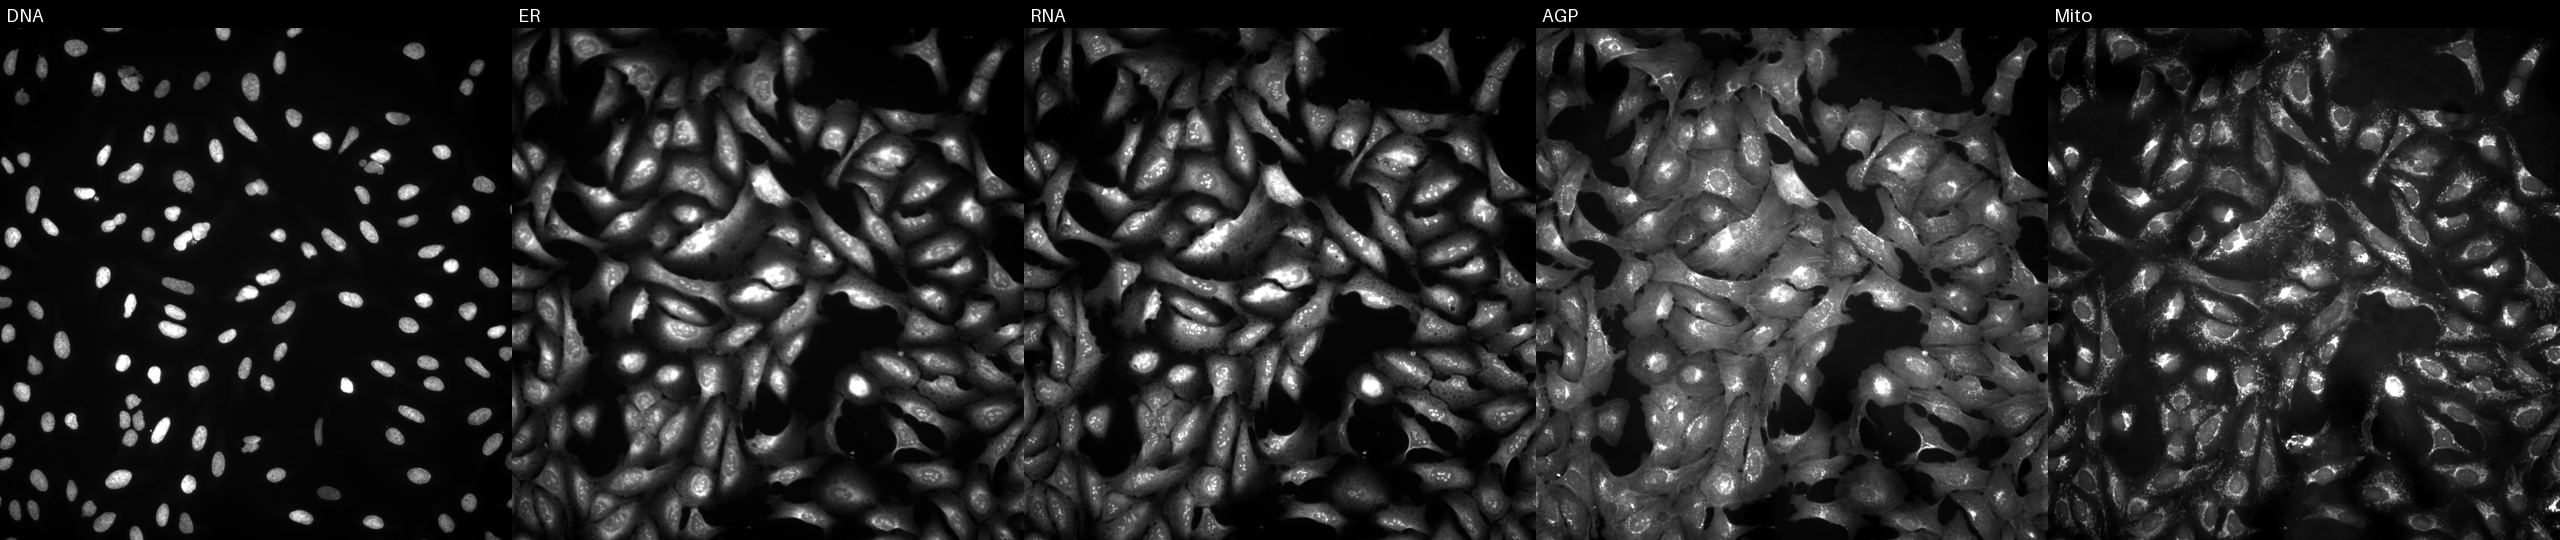
Five-channel Cell Painting image of U2OS cells with C2CD6 overexpressed (ORF). The five panels, left to right, show DNA, ER, RNA, AGP, and Mito.